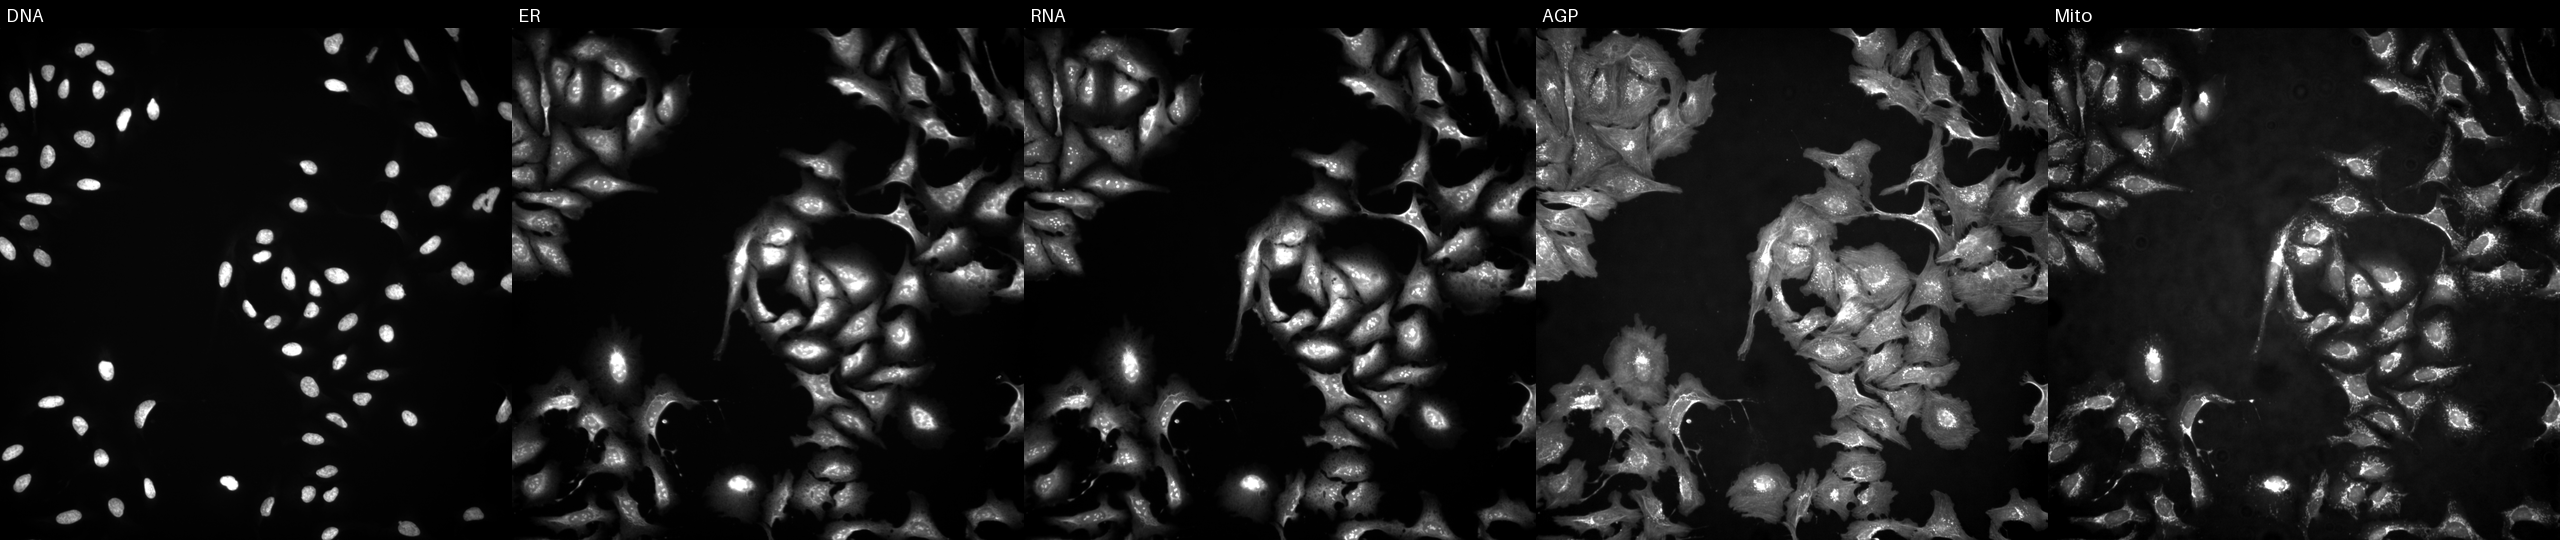
This image strip shows the five Cell Painting channels for a single field of U2OS cells transduced with an ORF construct for PRPS1L1 (JUMP id JCP2022_914299). Panels show, left to right, DNA (nuclei); ER (endoplasmic reticulum); RNA (nucleoli and cytoplasmic RNA); AGP (actin cytoskeleton, Golgi, and plasma membrane); Mito (mitochondria). Source 4, plate BR00123945, well E13.